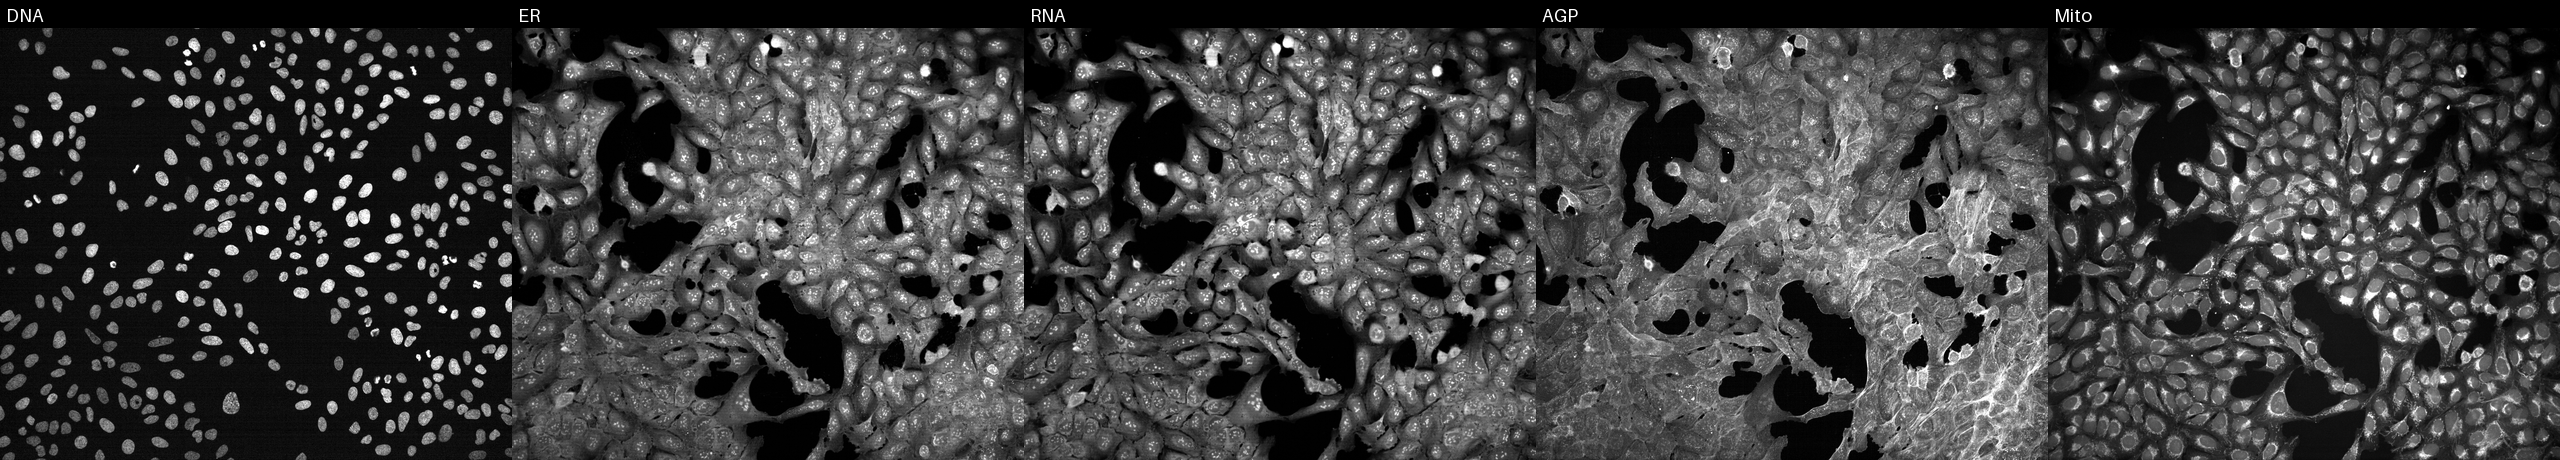
U2OS cells, Cell Painting assay, perturbed with a small-molecule compound (JUMP id JCP2022_050861). From left to right: DNA (nuclei); ER (endoplasmic reticulum); RNA (nucleoli and cytoplasmic RNA); AGP (actin cytoskeleton, Golgi, and plasma membrane); Mito (mitochondria). Each panel is percentile-stretched 16-bit fluorescence.